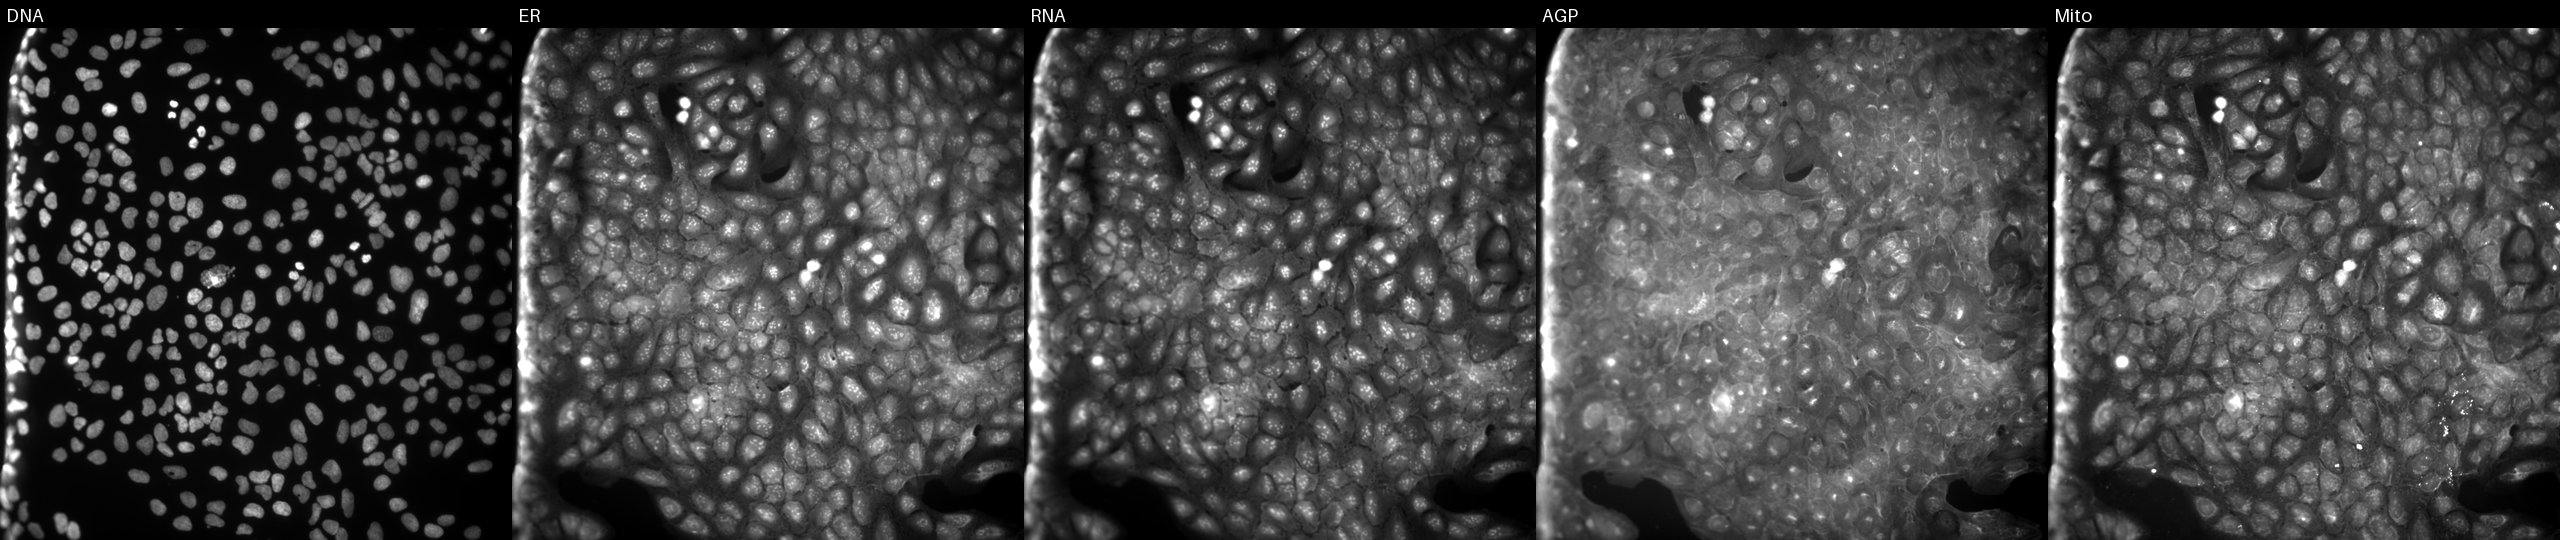
Channels (left→right): Hoechst 33342, concanavalin A, SYTO 14, phalloidin and WGA, MitoTracker. U2OS osteosarcoma cells exposed to a small-molecule compound (InChIKey MVUDKBWJWGPPMZ-UHFFFAOYSA-N) [SMILES: COc1cccc(Cn2c(=NCC(C)C)[nH]c3c2c(=O)n(C)c(=O)n3C)c1] (JUMP id JCP2022_056857). Cell Painting assay, JUMP-CP dataset.